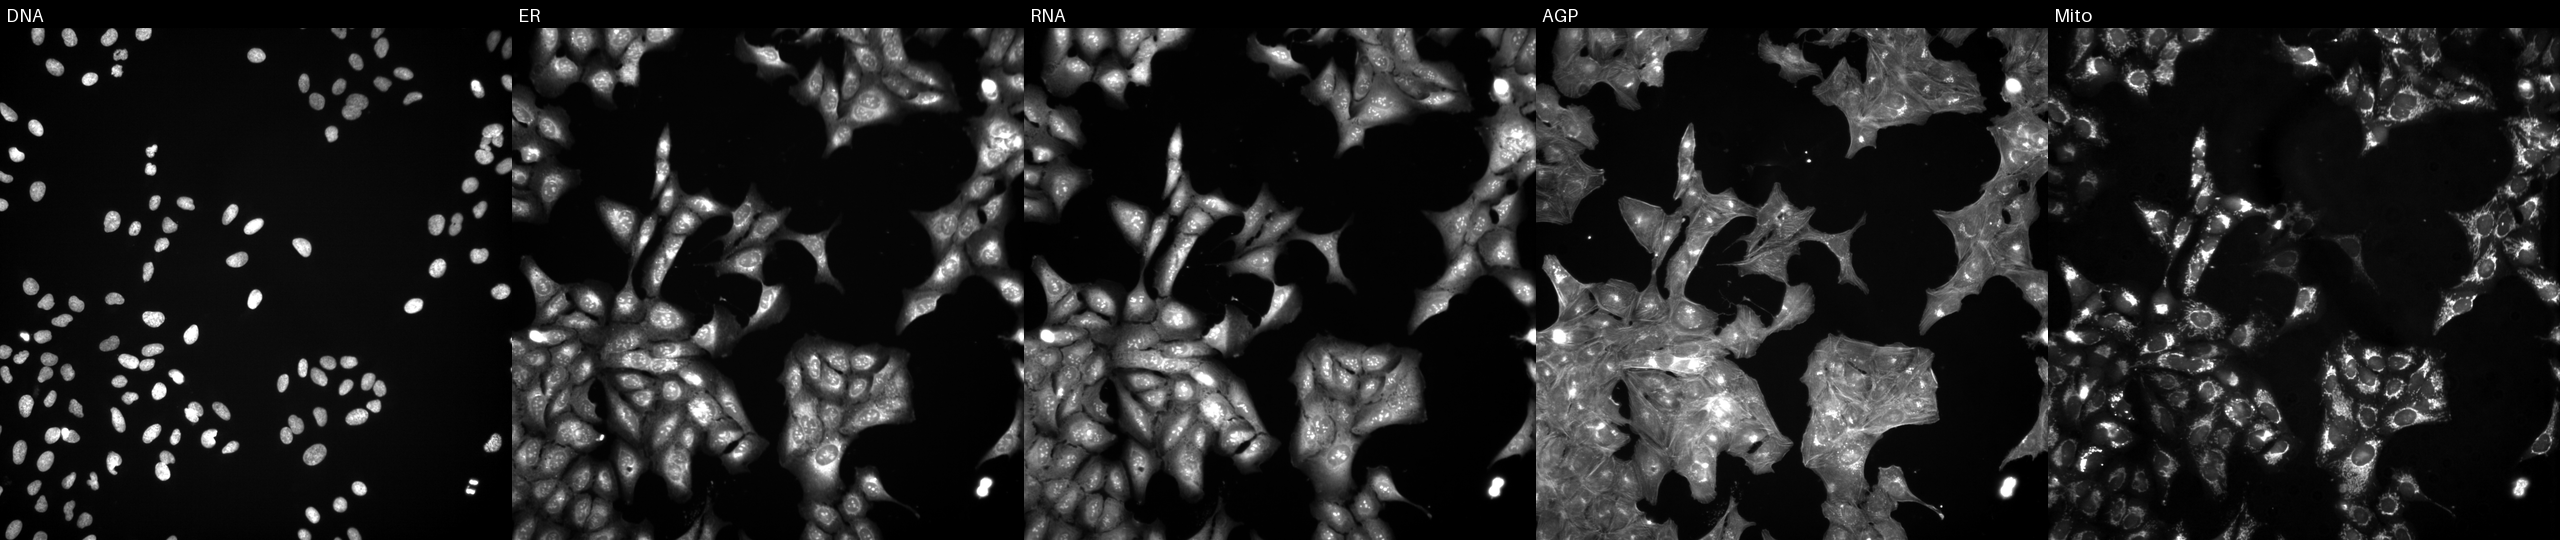
JUMP Cell Painting — TARGET2 plate. U2OS cells treated with DMSO vehicle only (negative control). Channels (left→right): DNA, ER, RNA, AGP, and Mito. Source 3, plate JCPQC053, well M03.